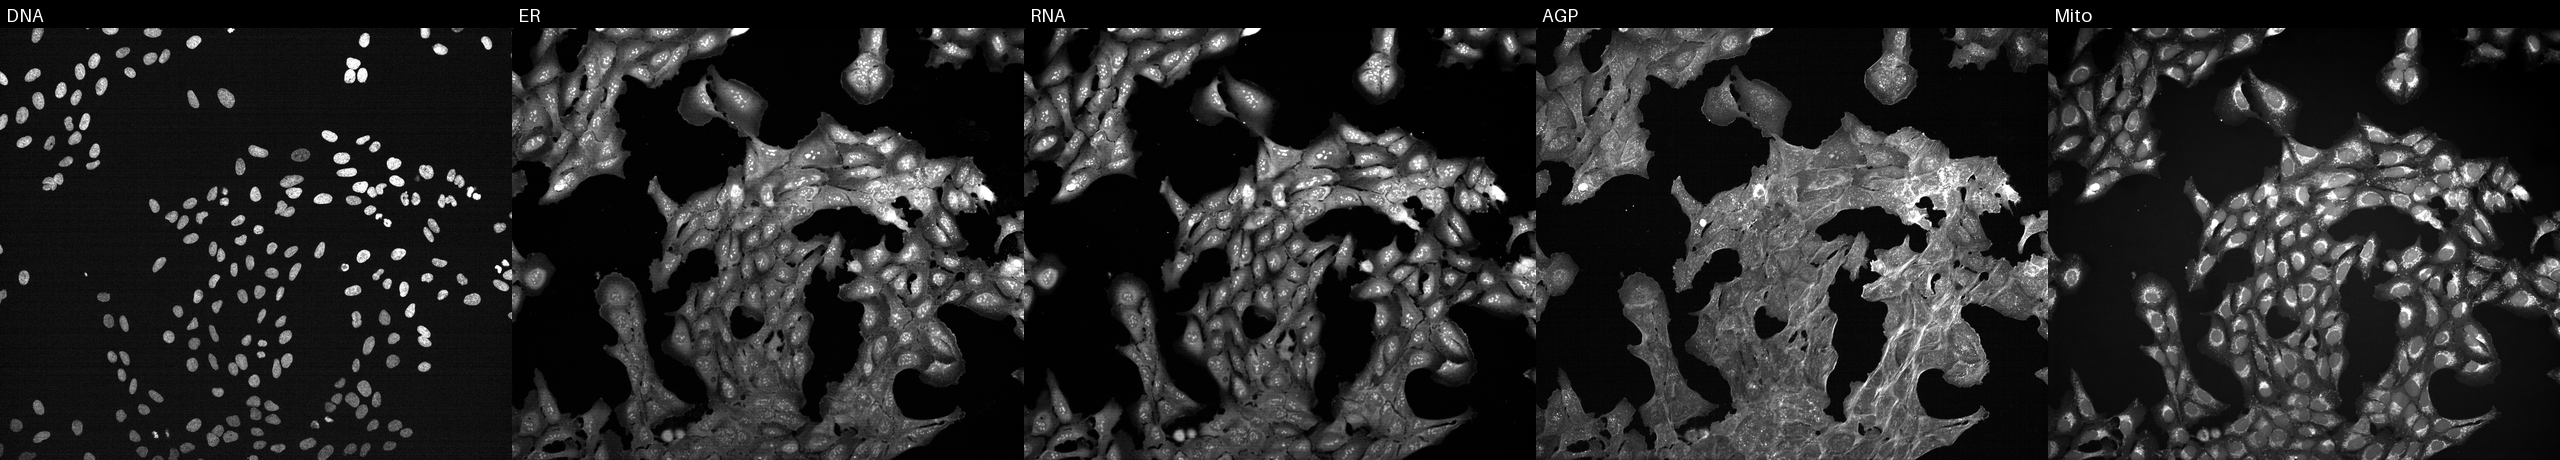
JUMP Cell Painting — TARGET2 plate. U2OS cells perturbed with a small-molecule compound (InChIKey RIKMMFOAQPJVMX-UHFFFAOYSA-N). The five panels, left to right, show DNA, ER, RNA, AGP, and Mito. Source 7, plate CP3-SC1-25, well O06.